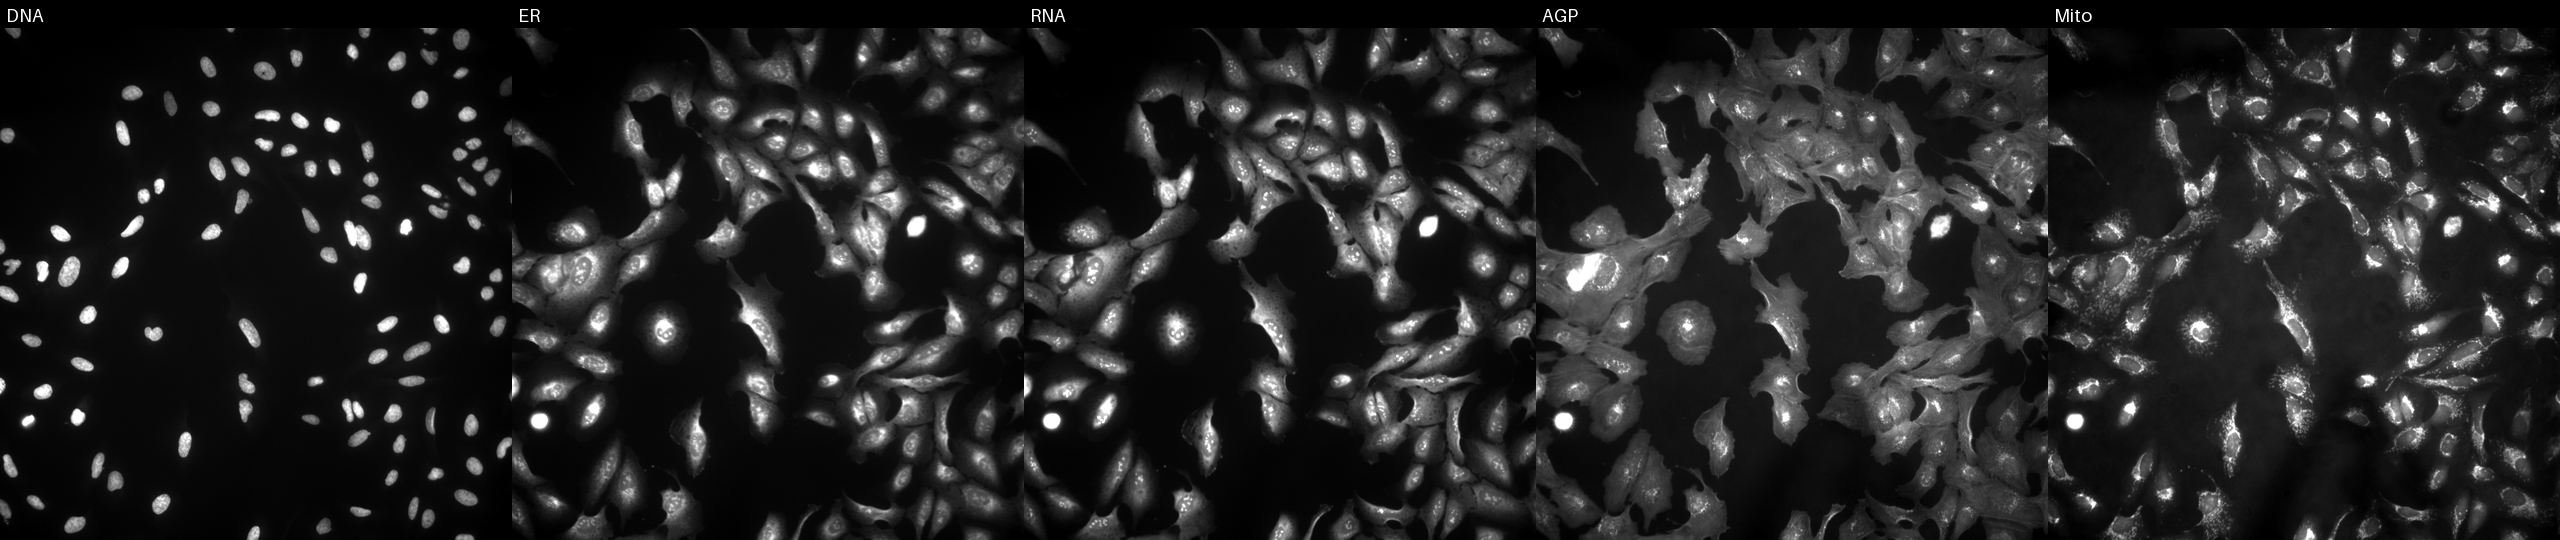
From left to right: DNA (nuclei); ER (endoplasmic reticulum); RNA (nucleoli and cytoplasmic RNA); AGP (actin cytoskeleton, Golgi, and plasma membrane); Mito (mitochondria). U2OS osteosarcoma cells transduced with an ORF construct for ARRB1. Cell Painting assay, JUMP-CP dataset. Source 4, plate BR00123506, well D20.